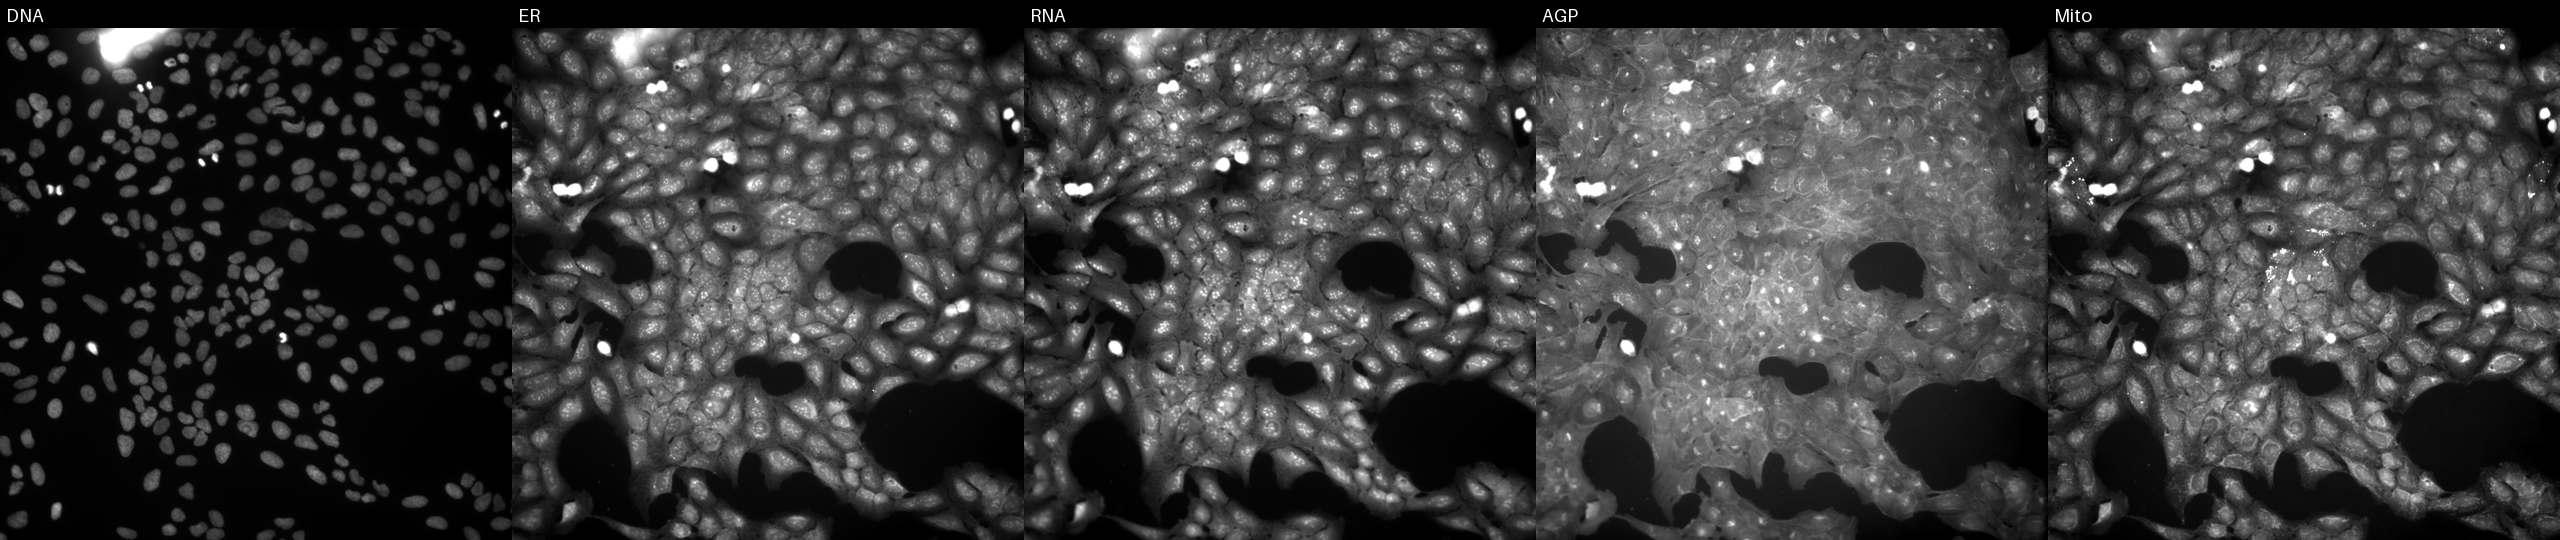
This image strip shows the five Cell Painting channels for a single field of U2OS cells treated with quinidine (positive-control compound) (JUMP id JCP2022_050797). The five panels, left to right, show DNA, ER, RNA, AGP, and Mito.